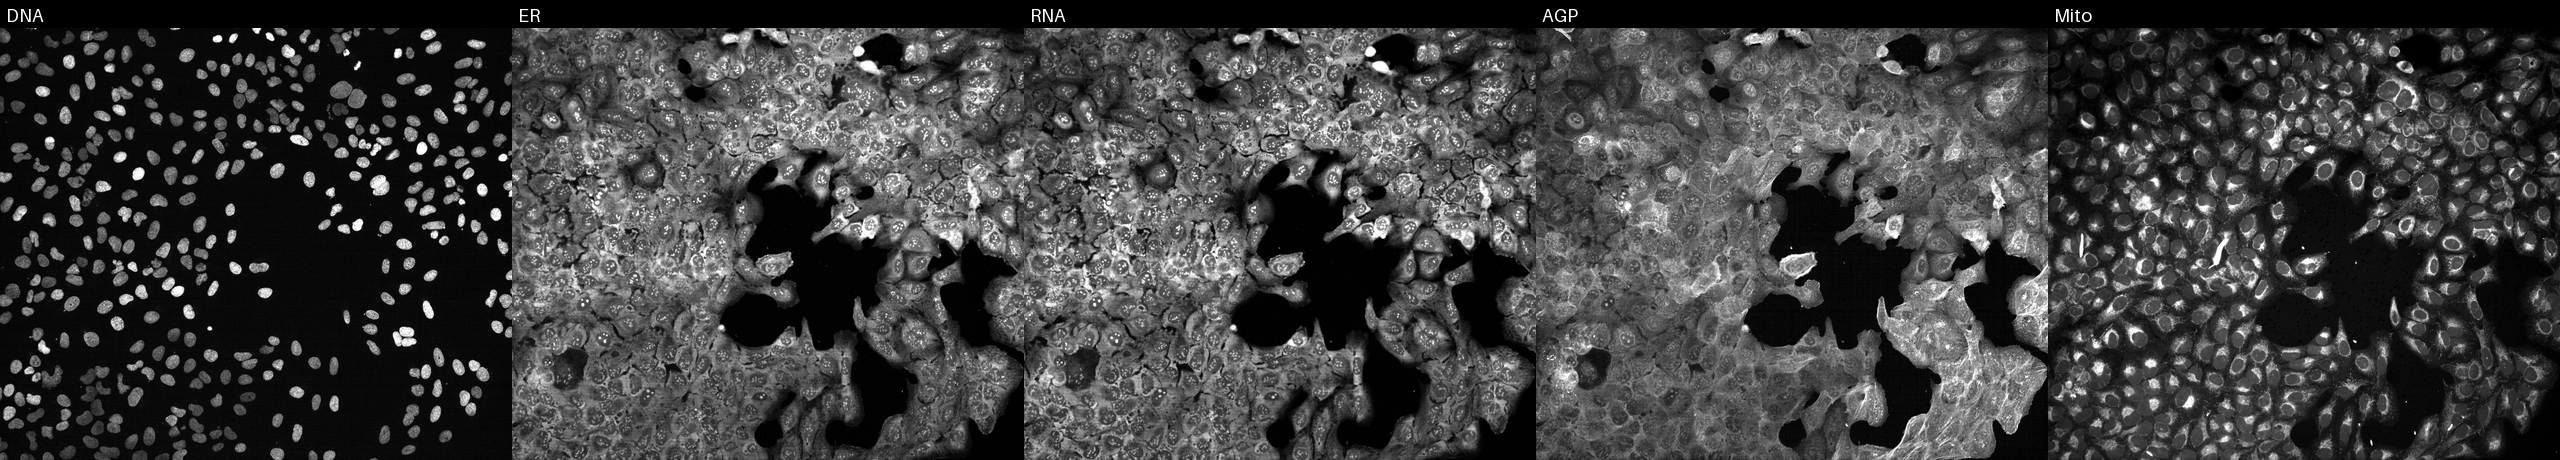
JUMP Cell Painting — CRISPR plate. U2OS cells with TLR5 knocked out by CRISPR. Panels show, left to right, DNA (nuclei); ER (endoplasmic reticulum); RNA (nucleoli and cytoplasmic RNA); AGP (actin cytoskeleton, Golgi, and plasma membrane); Mito (mitochondria).